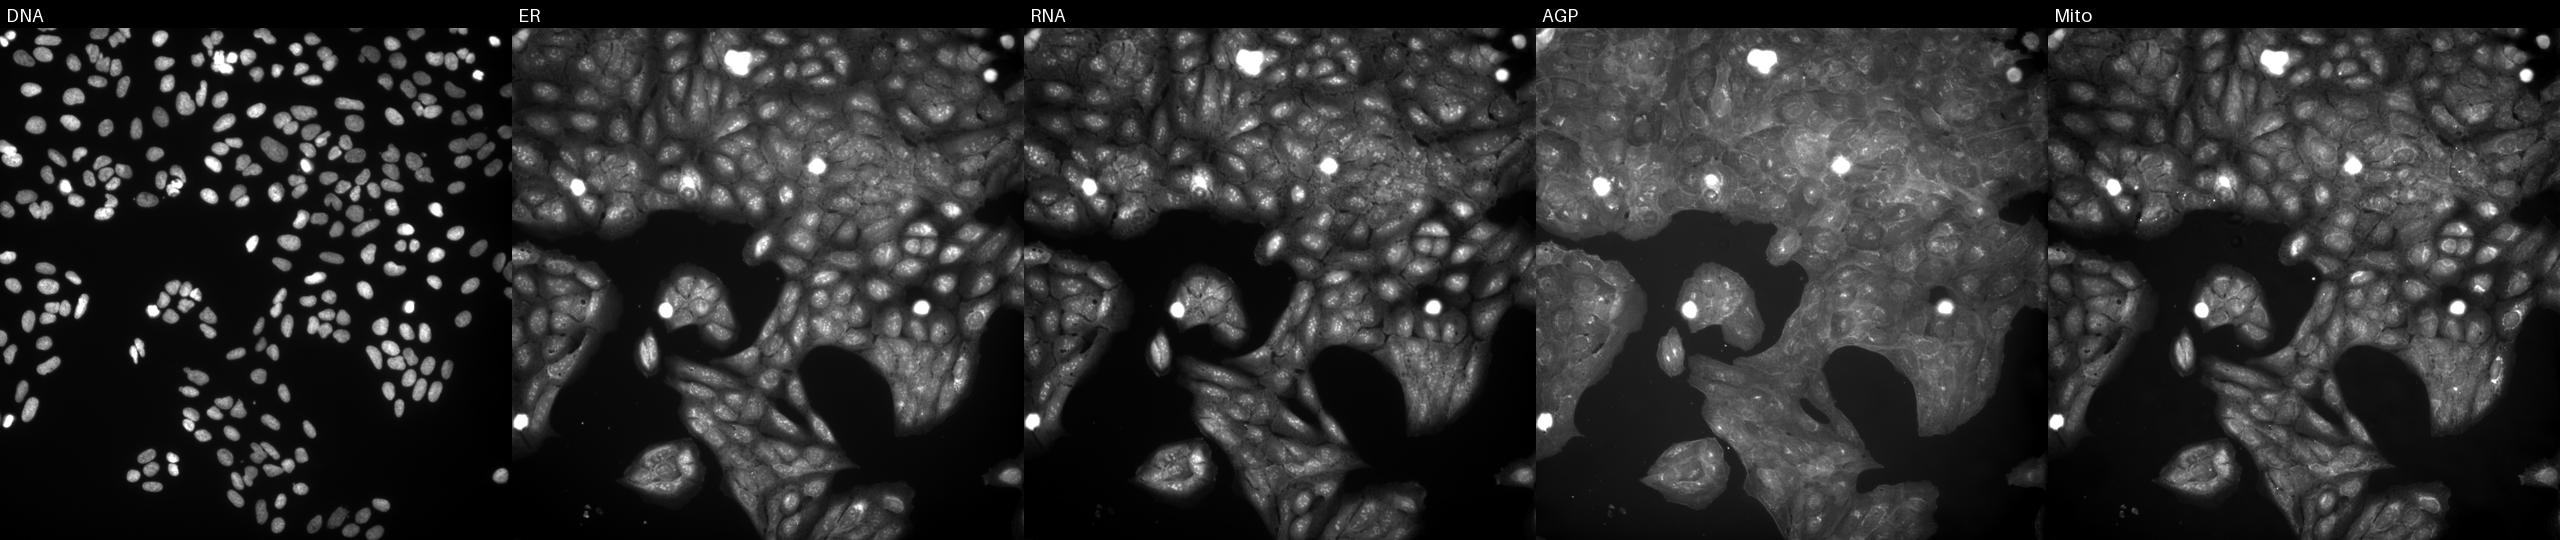
JUMP Cell Painting — COMPOUND plate. U2OS cells treated with a small-molecule compound (InChIKey OSYKBLACRGDFLM-UHFFFAOYSA-N) (JUMP id JCP2022_065928). The five panels, left to right, show Hoechst 33342, concanavalin A, SYTO 14, phalloidin and WGA, MitoTracker.